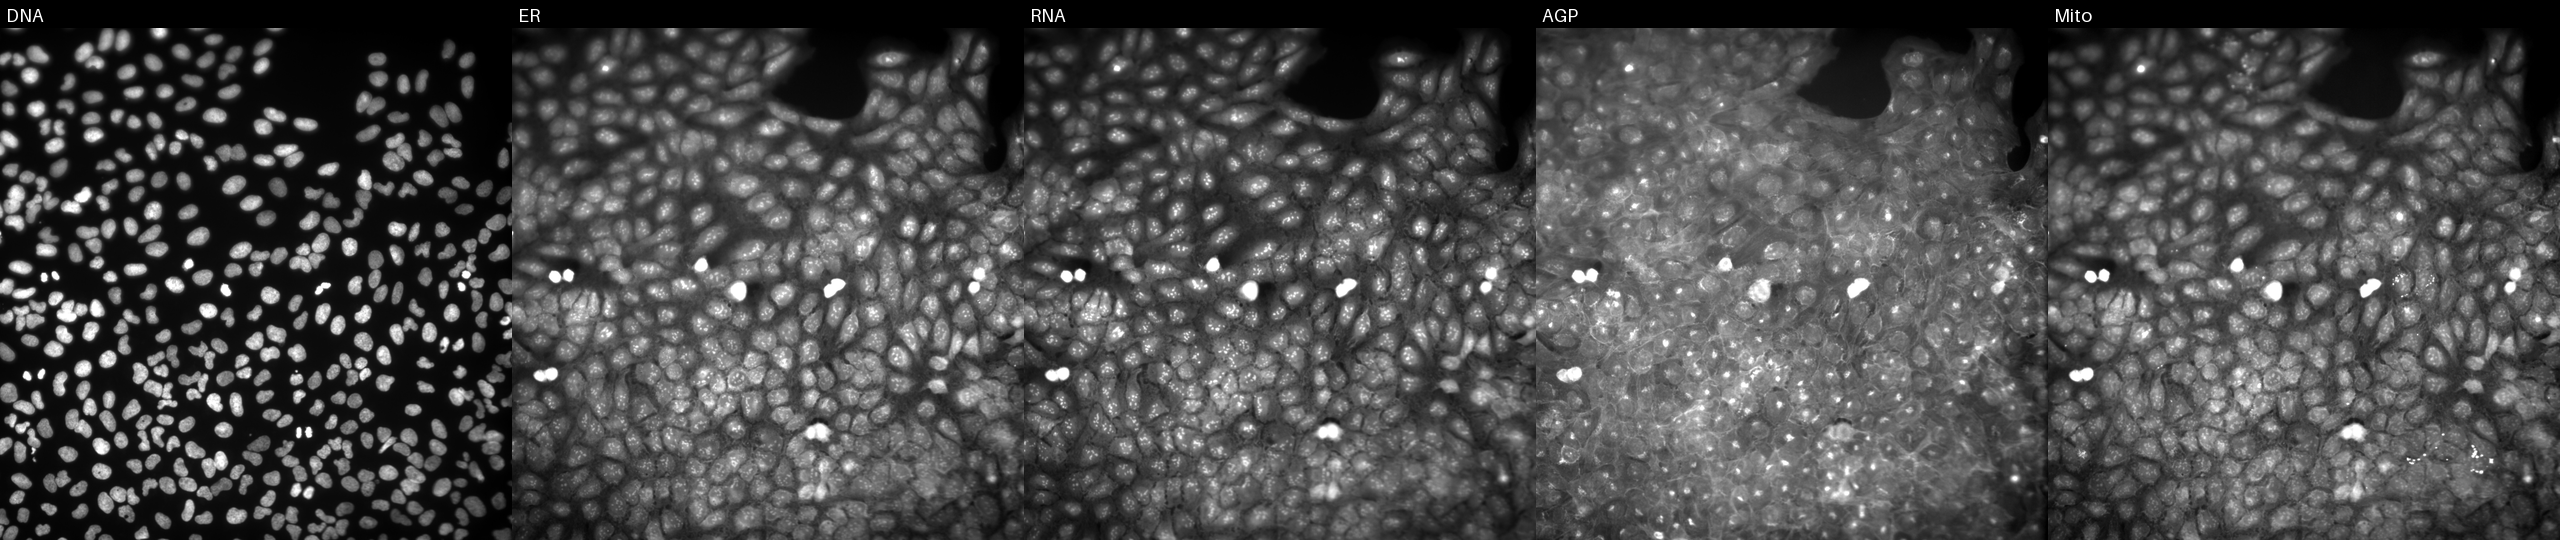
Panels show, left to right, DNA (nuclei); ER (endoplasmic reticulum); RNA (nucleoli and cytoplasmic RNA); AGP (actin cytoskeleton, Golgi, and plasma membrane); Mito (mitochondria). U2OS osteosarcoma cells treated with a small-molecule compound (InChIKey AUGBKBASRNTBQI-UHFFFAOYSA-N) [SMILES: CCOc1cccc(C(=O)N=c2[nH]nc(-c3ccco3)s2)c1]. Cell Painting assay, JUMP-CP dataset. Source 9, plate GR00003382, well AE32.